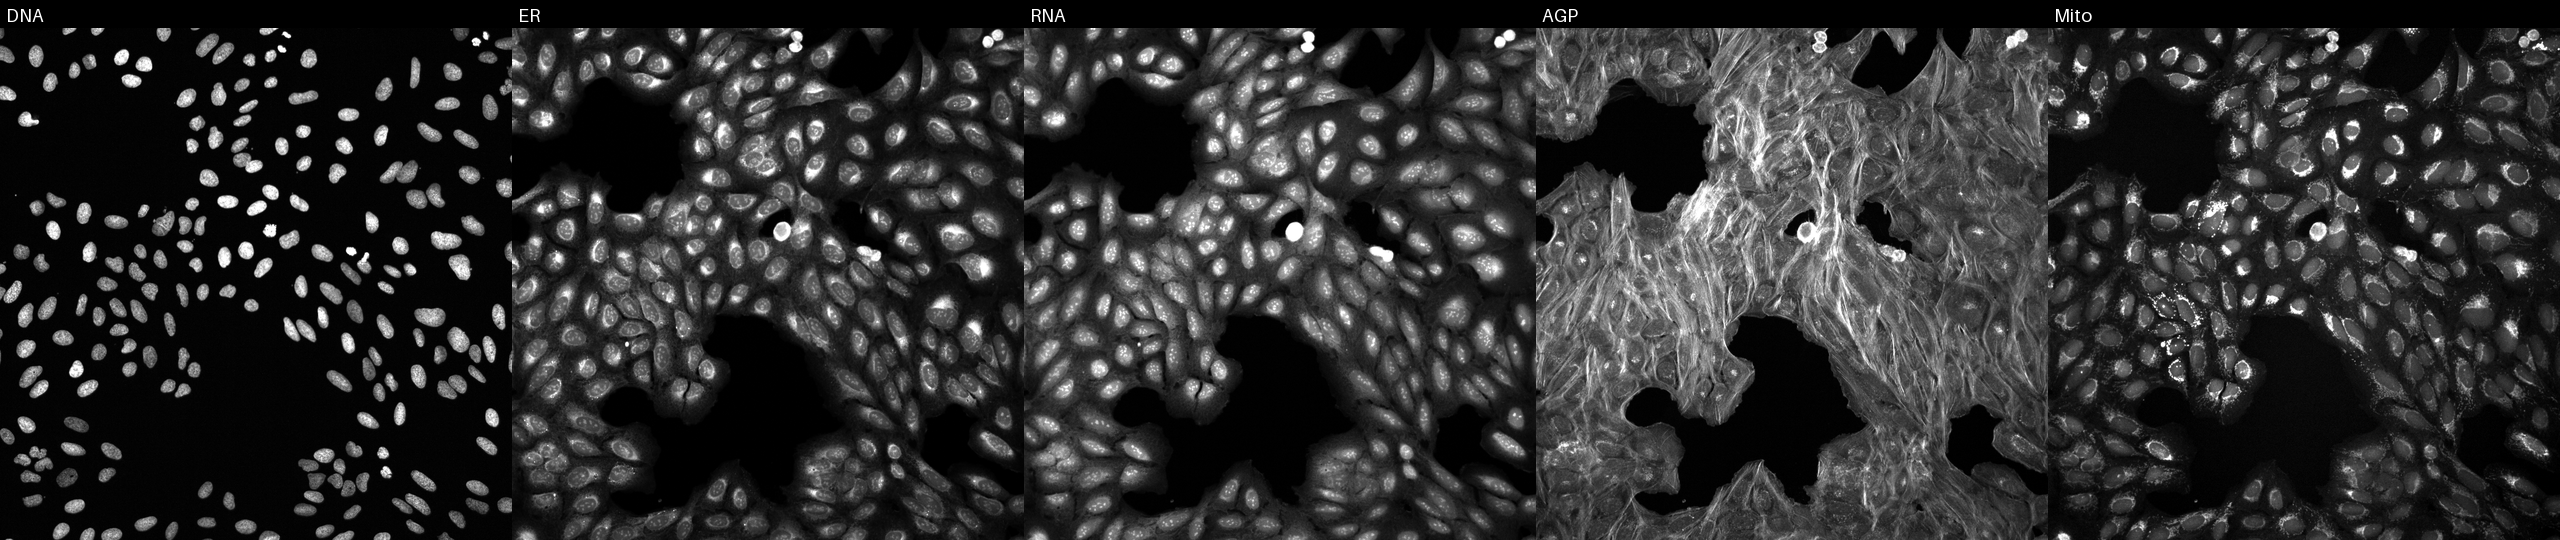
Channels (left→right): Hoechst 33342, concanavalin A, SYTO 14, phalloidin and WGA, MitoTracker. U2OS osteosarcoma cells treated with a small-molecule compound (InChIKey MFDFERRIHVXMIY-UHFFFAOYSA-N) (JUMP id JCP2022_053734). Cell Painting assay, JUMP-CP dataset.